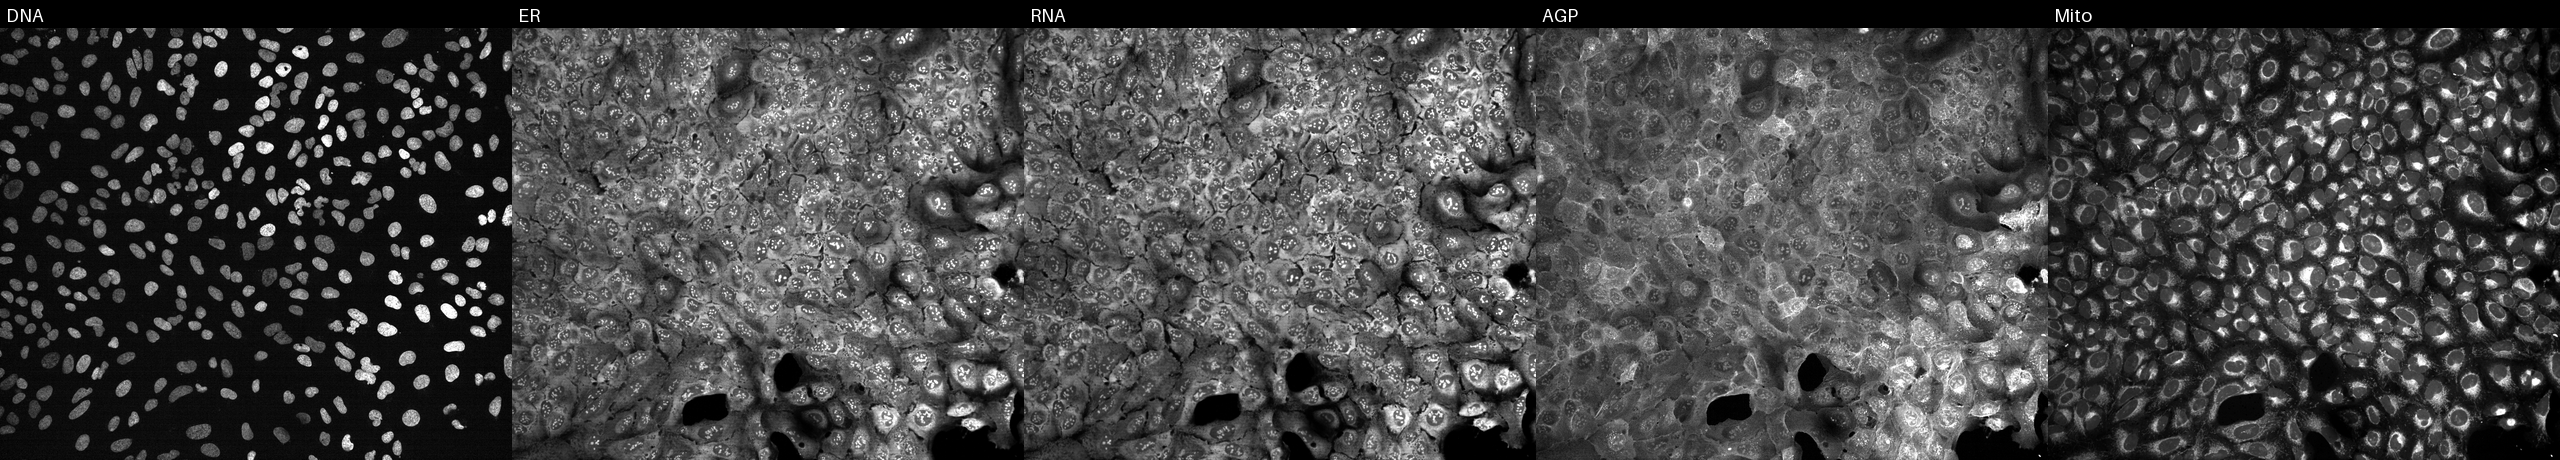
High-content fluorescence microscopy (Cell Painting). Cell line: U2OS. Perturbation: with TXN knocked out by CRISPR. The five panels, left to right, show DNA, ER, RNA, AGP, and Mito.